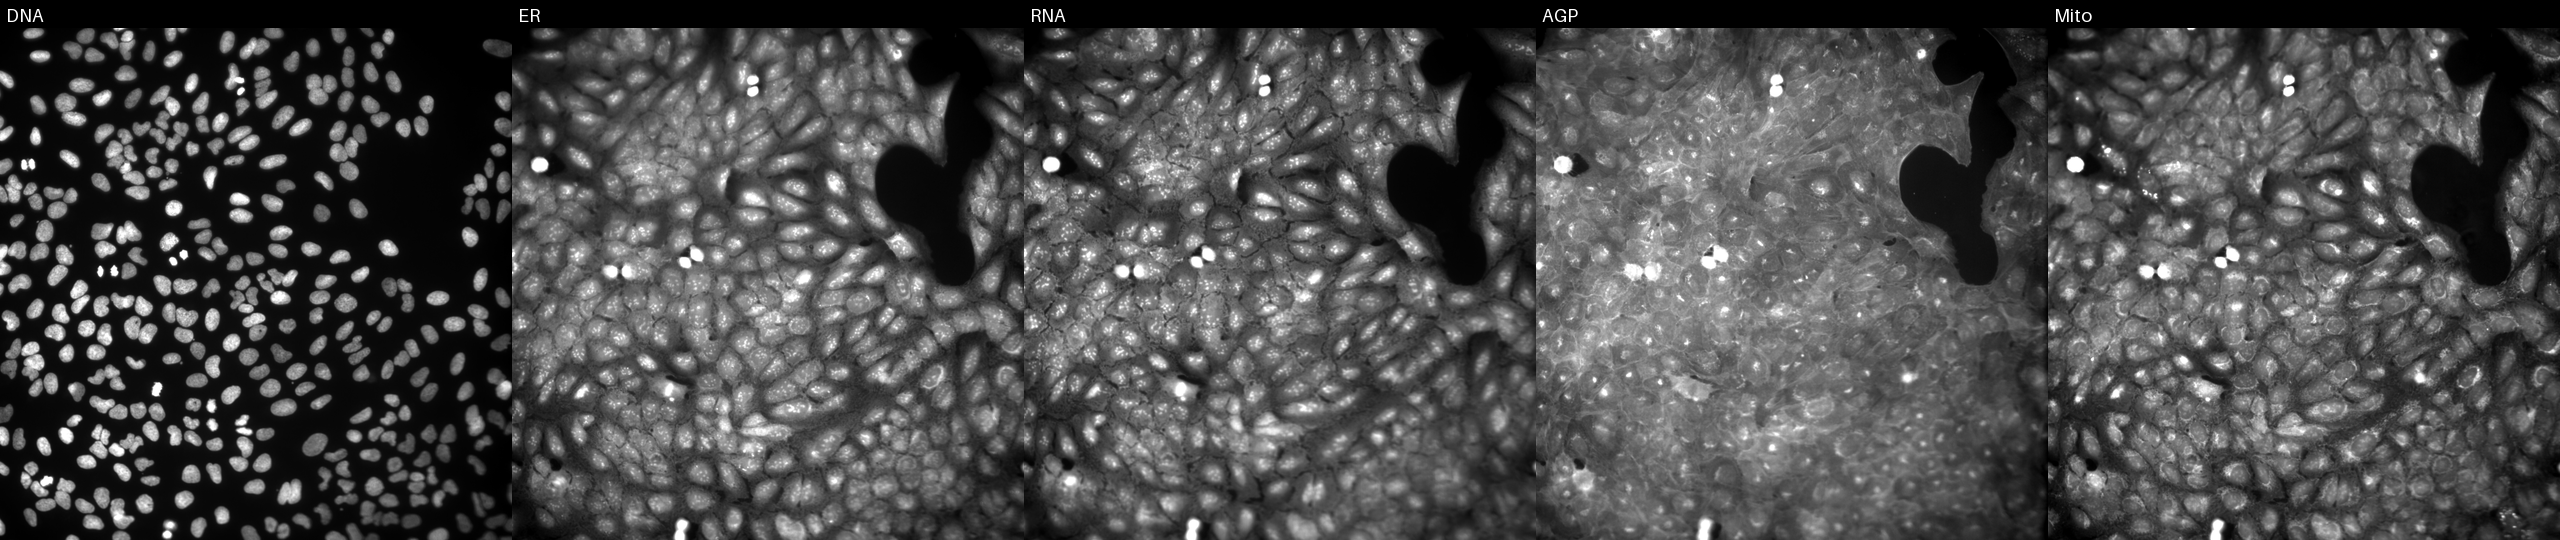
This image strip shows the five Cell Painting channels for a single field of U2OS cells exposed to a small-molecule compound (InChIKey KDLWRVXQNWMWCI-UHFFFAOYSA-N) [SMILES: CCOC(=O)c1nc2ccccc2c(=O)n1-c1ccc(C)cc1] (JUMP id JCP2022_043898). From left to right: DNA (nuclei); ER (endoplasmic reticulum); RNA (nucleoli and cytoplasmic RNA); AGP (actin cytoskeleton, Golgi, and plasma membrane); Mito (mitochondria).